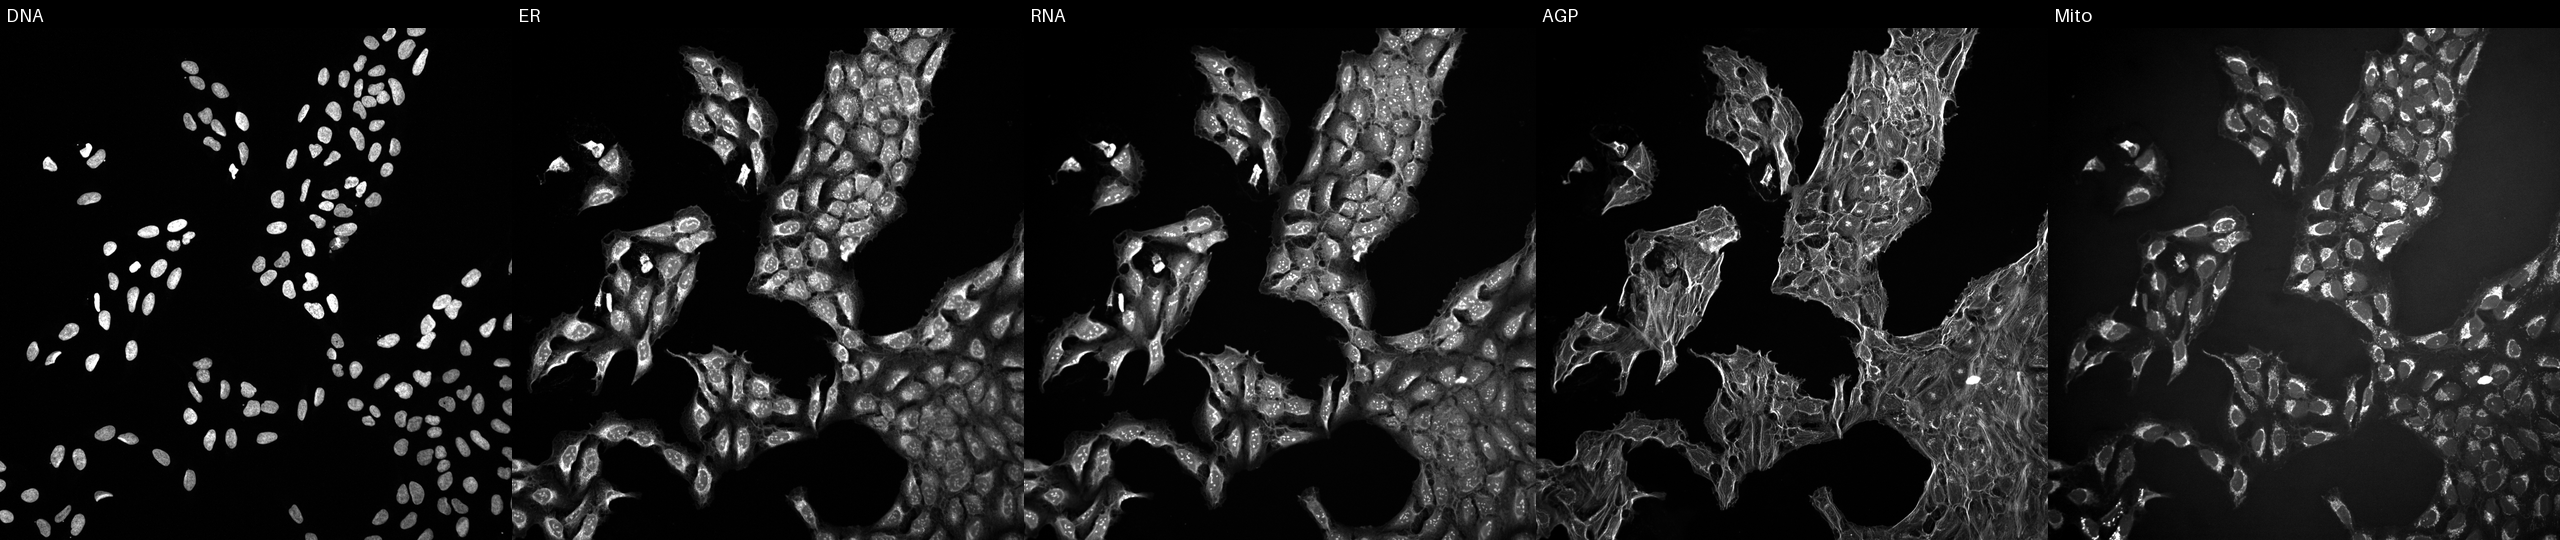
High-content fluorescence microscopy (Cell Painting). Cell line: U2OS. Perturbation: treated with a small-molecule compound (InChIKey TYNLGDBUJLVSMA-UHFFFAOYSA-N) [SMILES: CC(=O)Oc1cccc2c1C(=O)c1c(OC(C)=O)cc(C(=O)O)cc1C2=O]. Channels (left→right): DNA (nuclei); ER (endoplasmic reticulum); RNA (nucleoli and cytoplasmic RNA); AGP (actin cytoskeleton, Golgi, and plasma membrane); Mito (mitochondria).